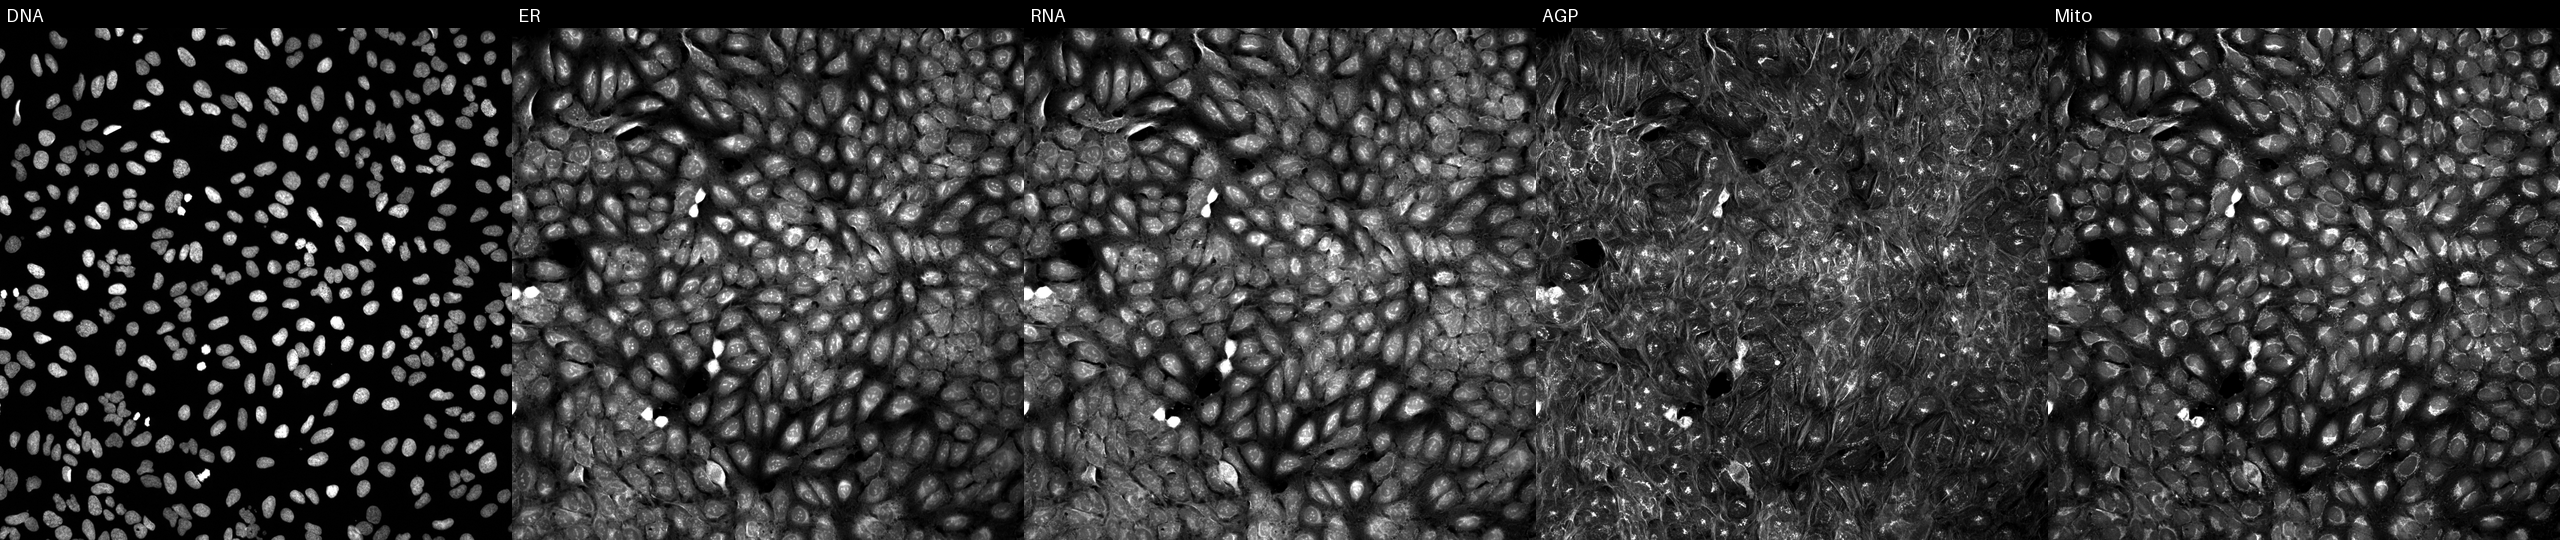
JUMP Cell Painting — COMPOUND plate. U2OS cells perturbed with a small-molecule compound (InChIKey DBCQHVFMDUCJEX-UHFFFAOYSA-N) (JUMP id JCP2022_014791). From left to right: Hoechst 33342, concanavalin A, SYTO 14, phalloidin and WGA, MitoTracker.